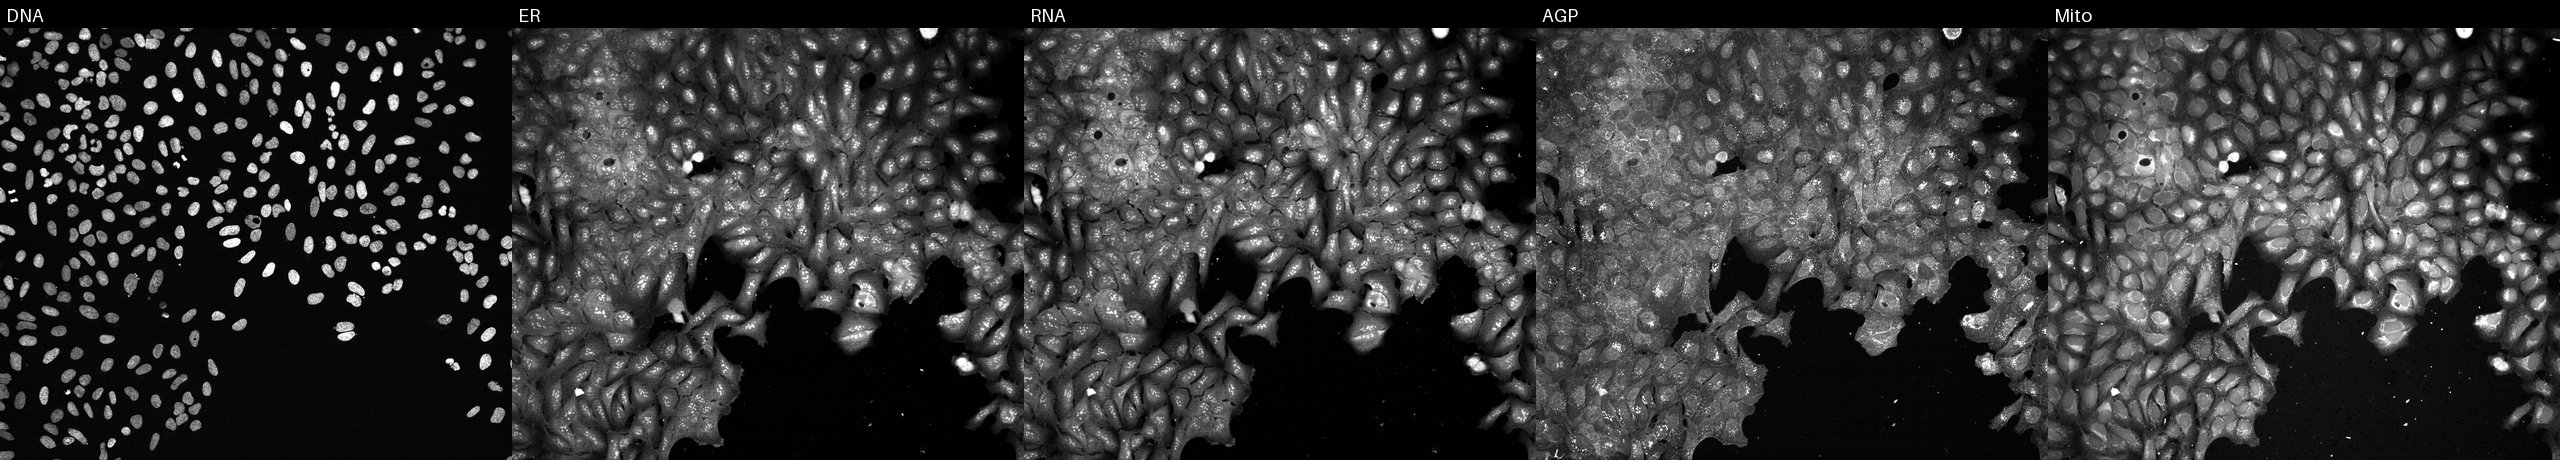
Channels (left→right): Hoechst 33342, concanavalin A, SYTO 14, phalloidin and WGA, MitoTracker. U2OS osteosarcoma cells CRISPR-edited to disrupt FABP3 (JUMP id JCP2022_802247). Cell Painting assay, JUMP-CP dataset. Source 13, plate CP-CC9-R1-01, well I04.